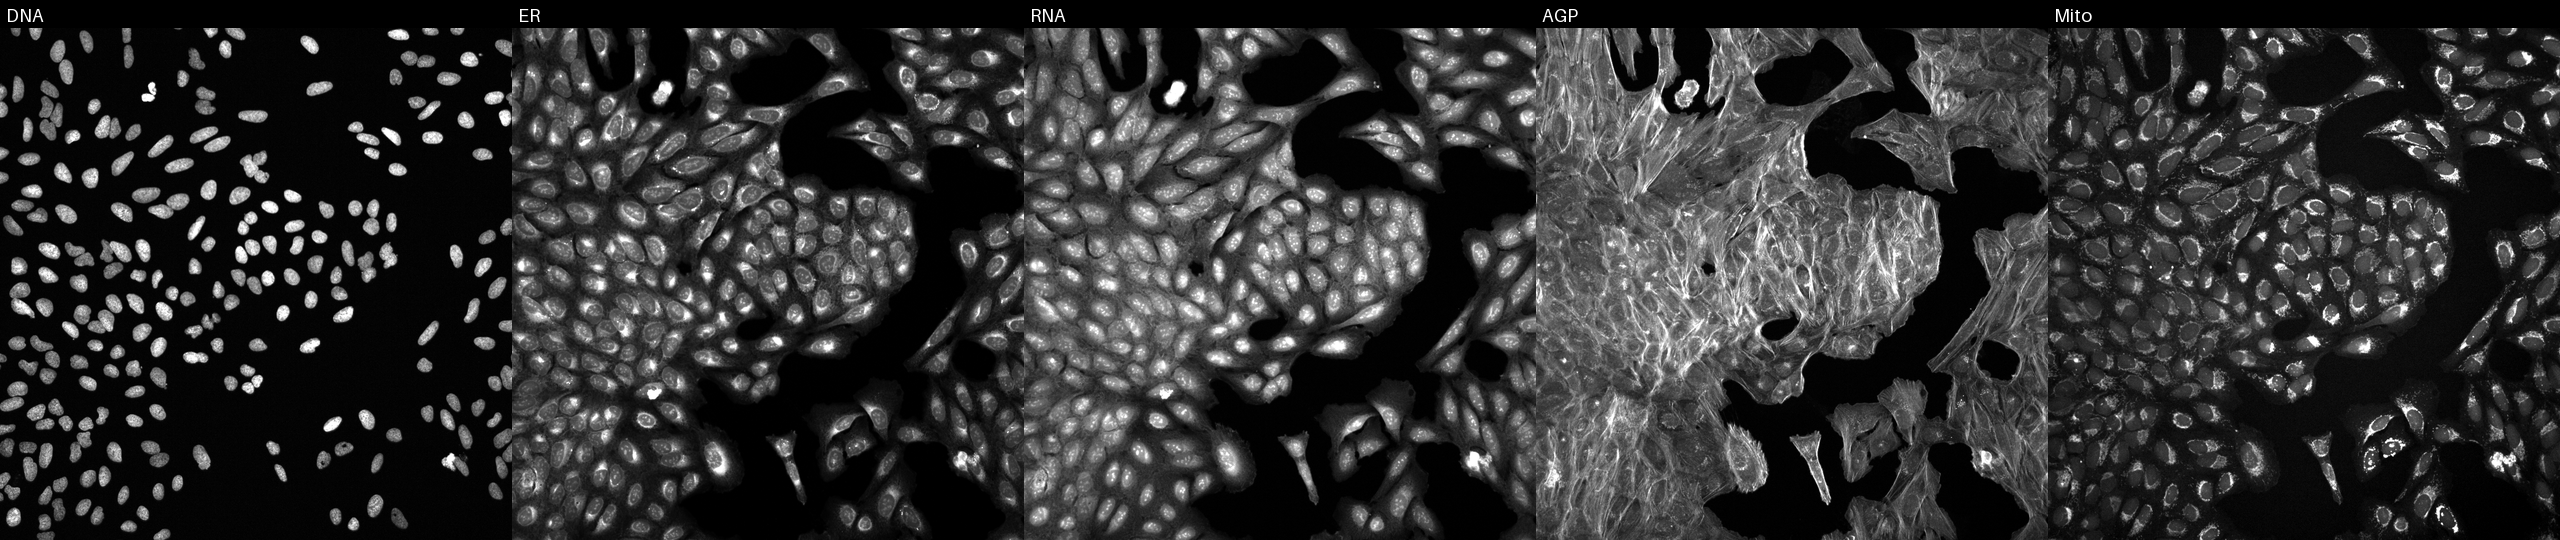
U2OS cells, Cell Painting assay, treated with a small-molecule compound. Channels (left→right): DNA (nuclei); ER (endoplasmic reticulum); RNA (nucleoli and cytoplasmic RNA); AGP (actin cytoskeleton, Golgi, and plasma membrane); Mito (mitochondria). Each panel is percentile-stretched 16-bit fluorescence.